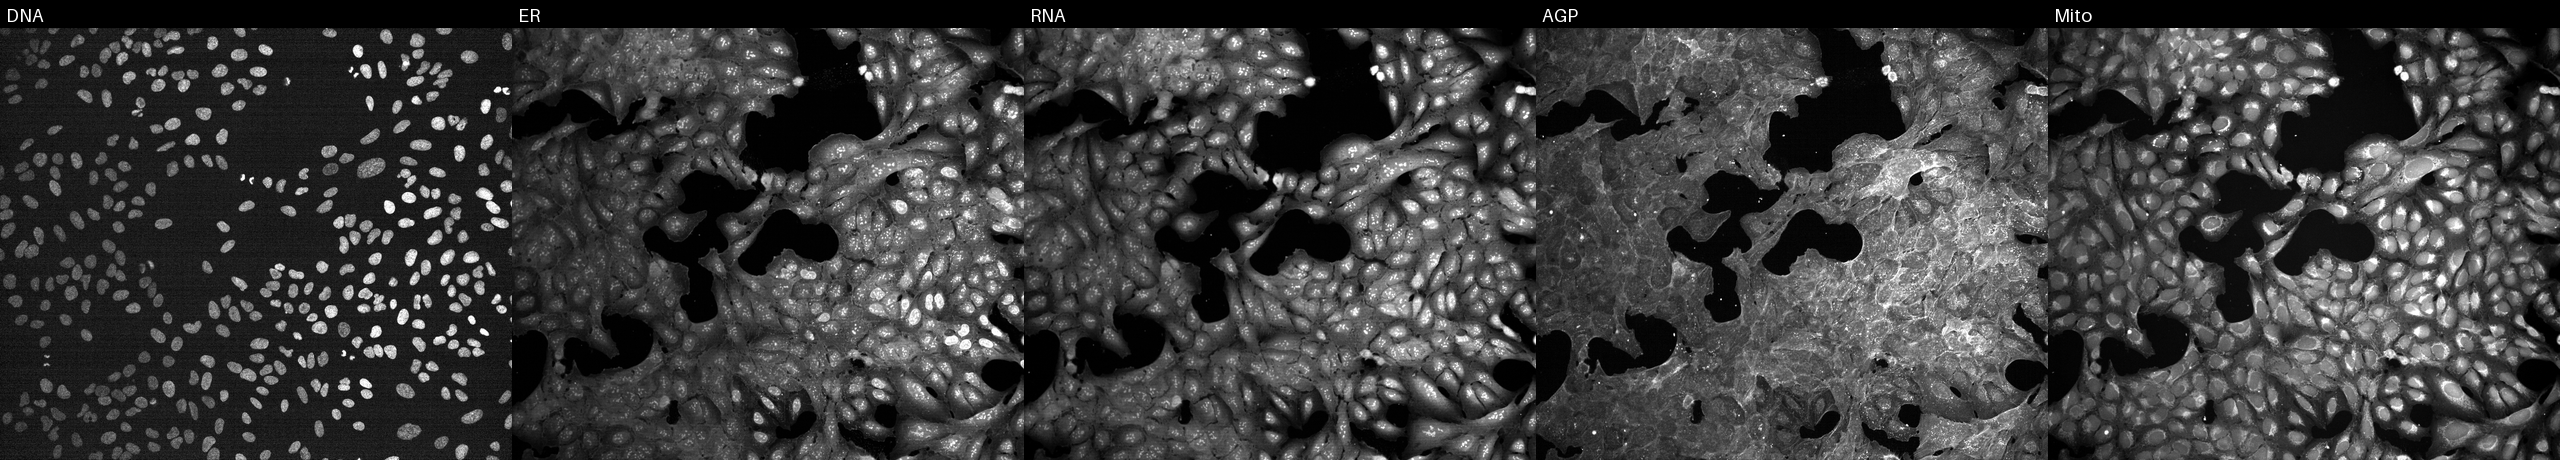
High-content fluorescence microscopy (Cell Painting). Cell line: U2OS. Perturbation: treated with DMSO vehicle only (negative control) (JUMP id JCP2022_033924). The five panels, left to right, show DNA (nuclei); ER (endoplasmic reticulum); RNA (nucleoli and cytoplasmic RNA); AGP (actin cytoskeleton, Golgi, and plasma membrane); Mito (mitochondria).